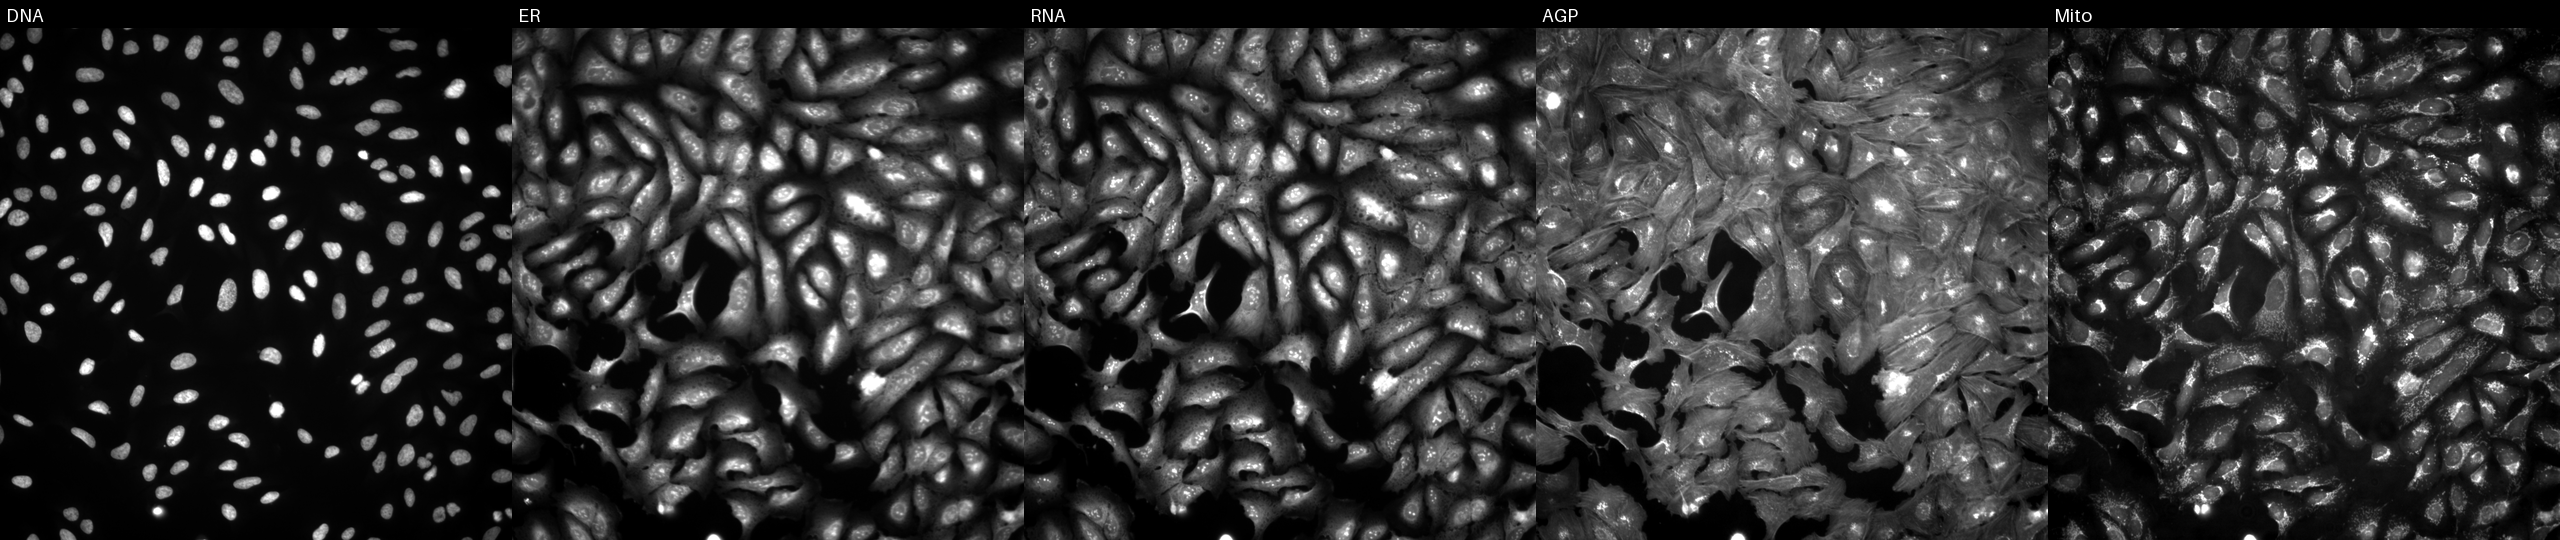
This image strip shows the five Cell Painting channels for a single field of U2OS cells transduced with an ORF construct for PSMD2. The five panels, left to right, show Hoechst 33342, concanavalin A, SYTO 14, phalloidin and WGA, MitoTracker. Source 4, plate BR00124784, well A12.